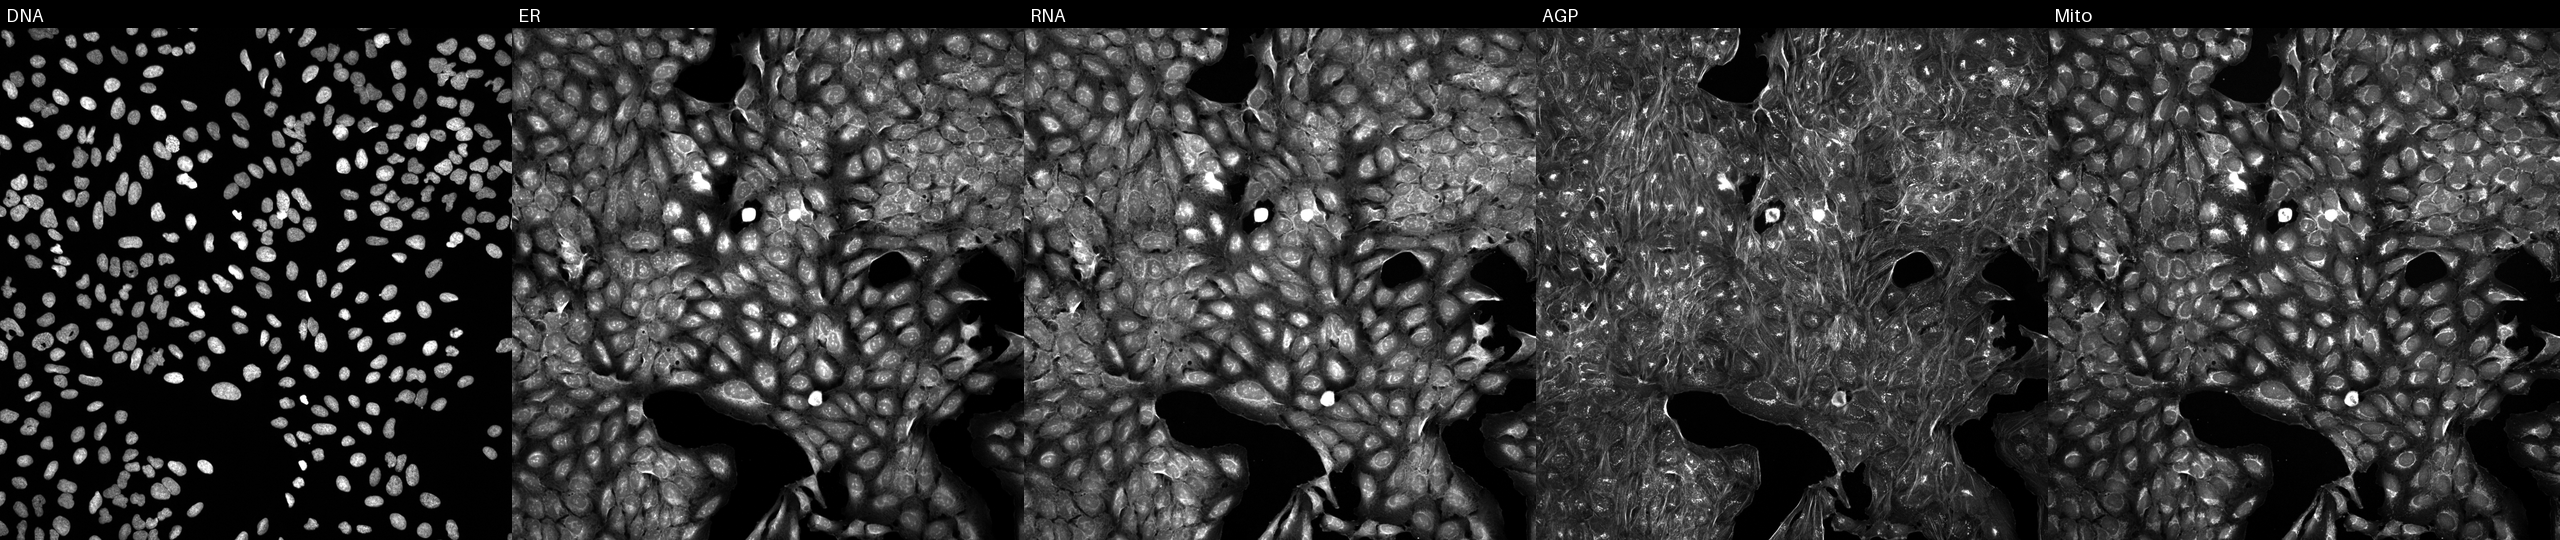
Five-channel Cell Painting image of U2OS cells treated with a small-molecule compound (InChIKey TYNYXPMVIRHECT-UHFFFAOYSA-N). Channels (left→right): DNA, ER, RNA, AGP, and Mito.